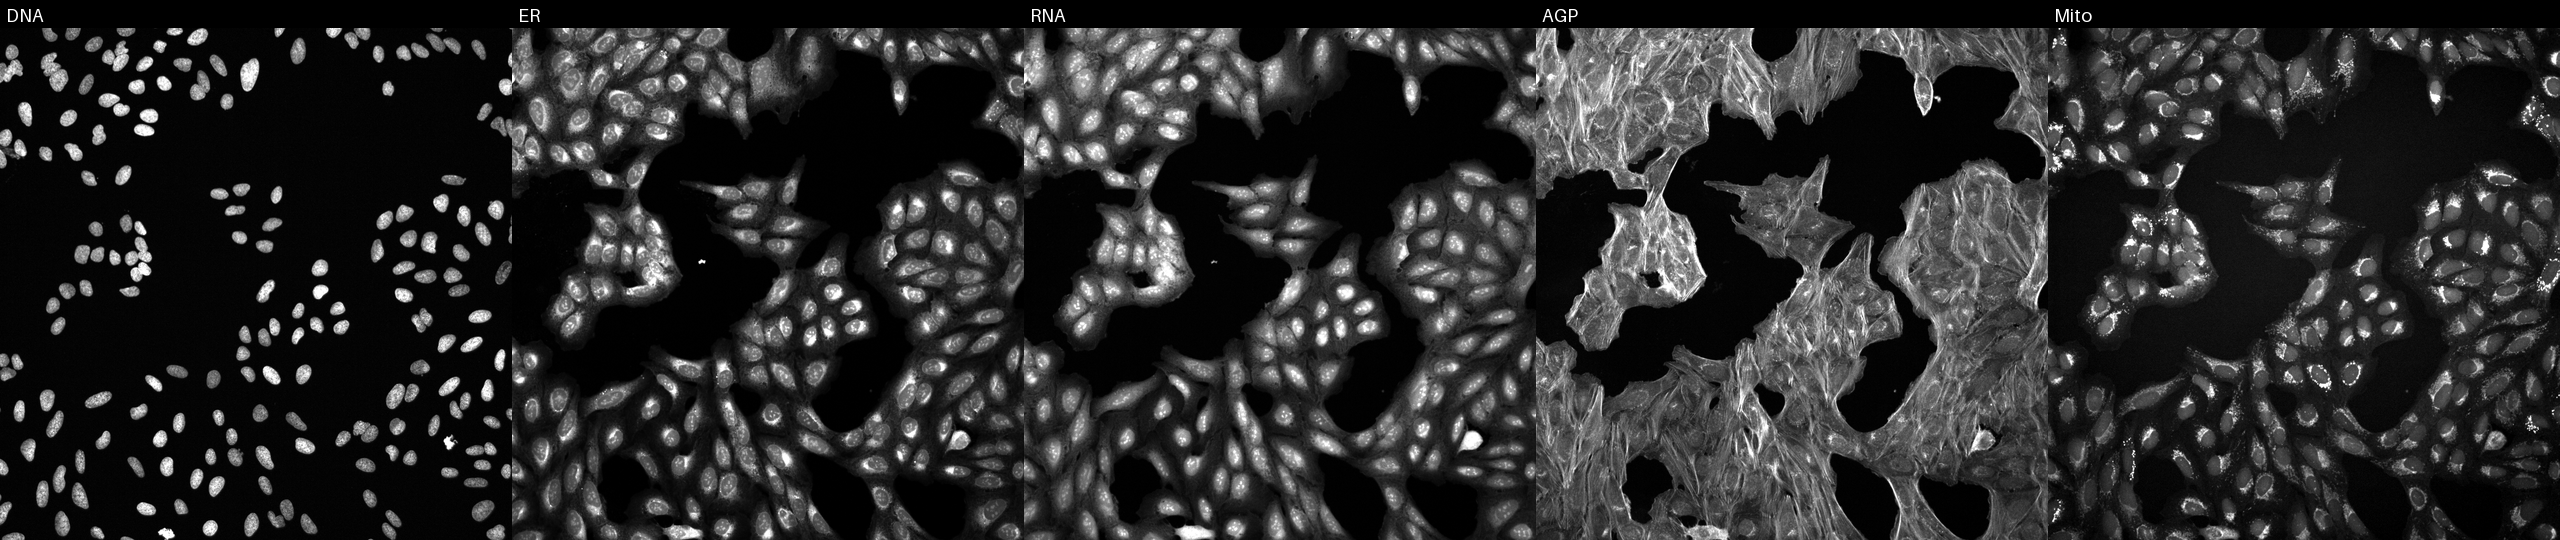
From left to right: Hoechst 33342, concanavalin A, SYTO 14, phalloidin and WGA, MitoTracker. U2OS osteosarcoma cells perturbed with a small-molecule compound (InChIKey KJKQEYHPGIYMMY-UHFFFAOYSA-N). Cell Painting assay, JUMP-CP dataset.